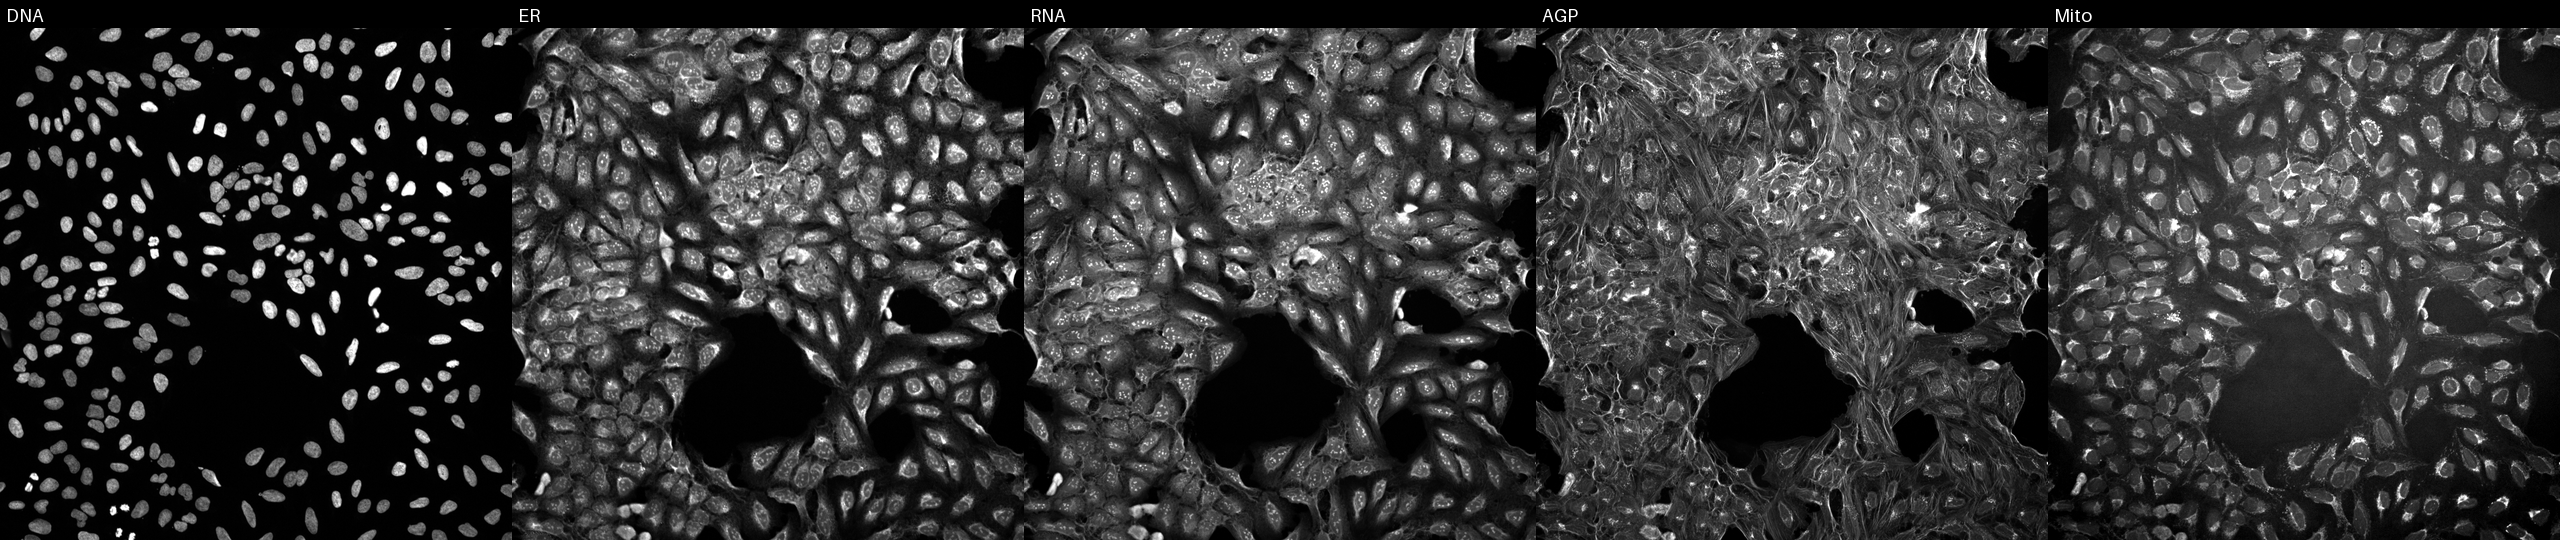
This image strip shows the five Cell Painting channels for a single field of U2OS cells in an empty control well (no perturbation) (JUMP id JCP2022_999999). Channels (left→right): DNA (nuclei); ER (endoplasmic reticulum); RNA (nucleoli and cytoplasmic RNA); AGP (actin cytoskeleton, Golgi, and plasma membrane); Mito (mitochondria).